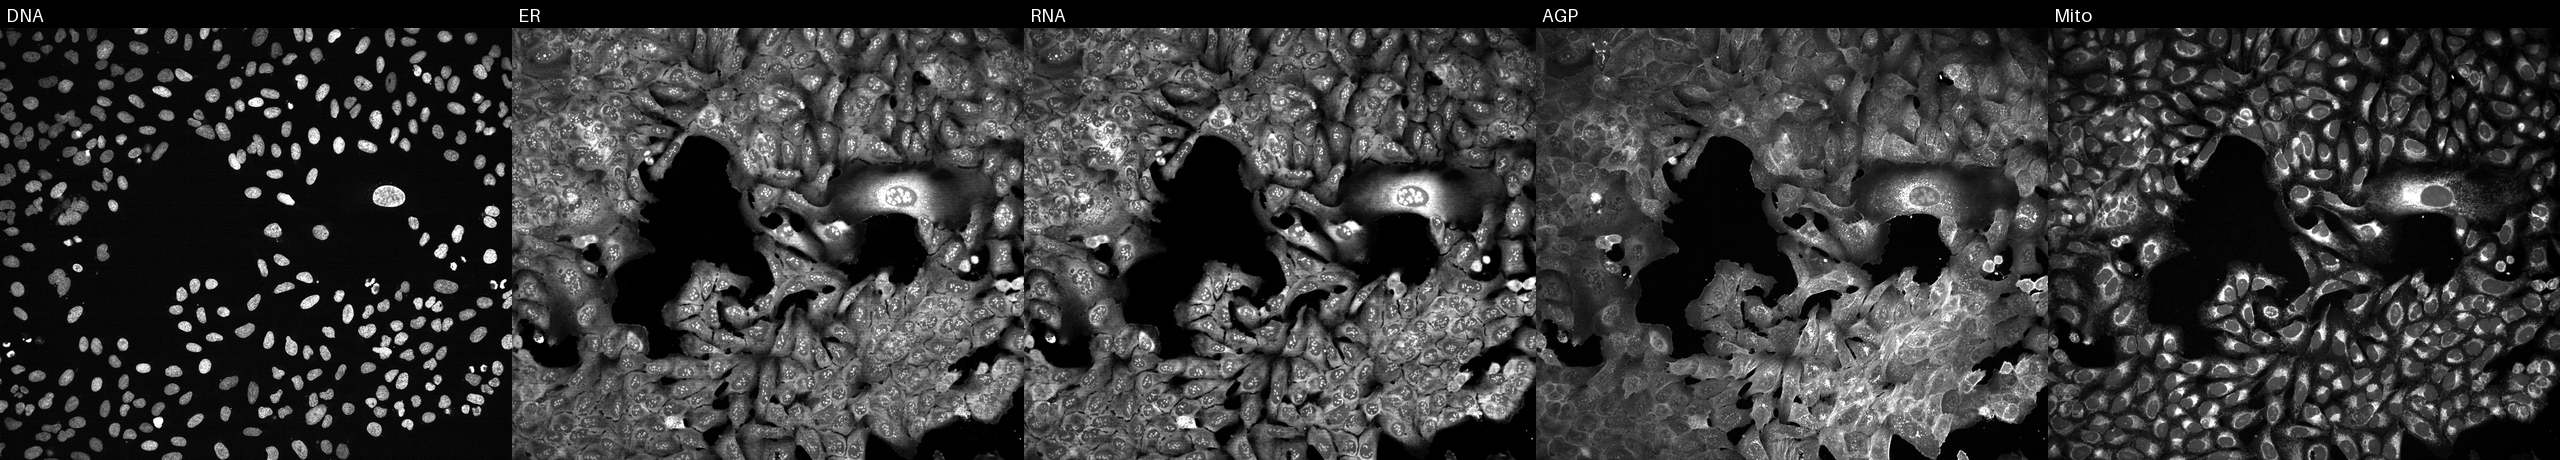
The five panels, left to right, show DNA, ER, RNA, AGP, and Mito. U2OS osteosarcoma cells with NAALAD2 knocked out by CRISPR. Cell Painting assay, JUMP-CP dataset.